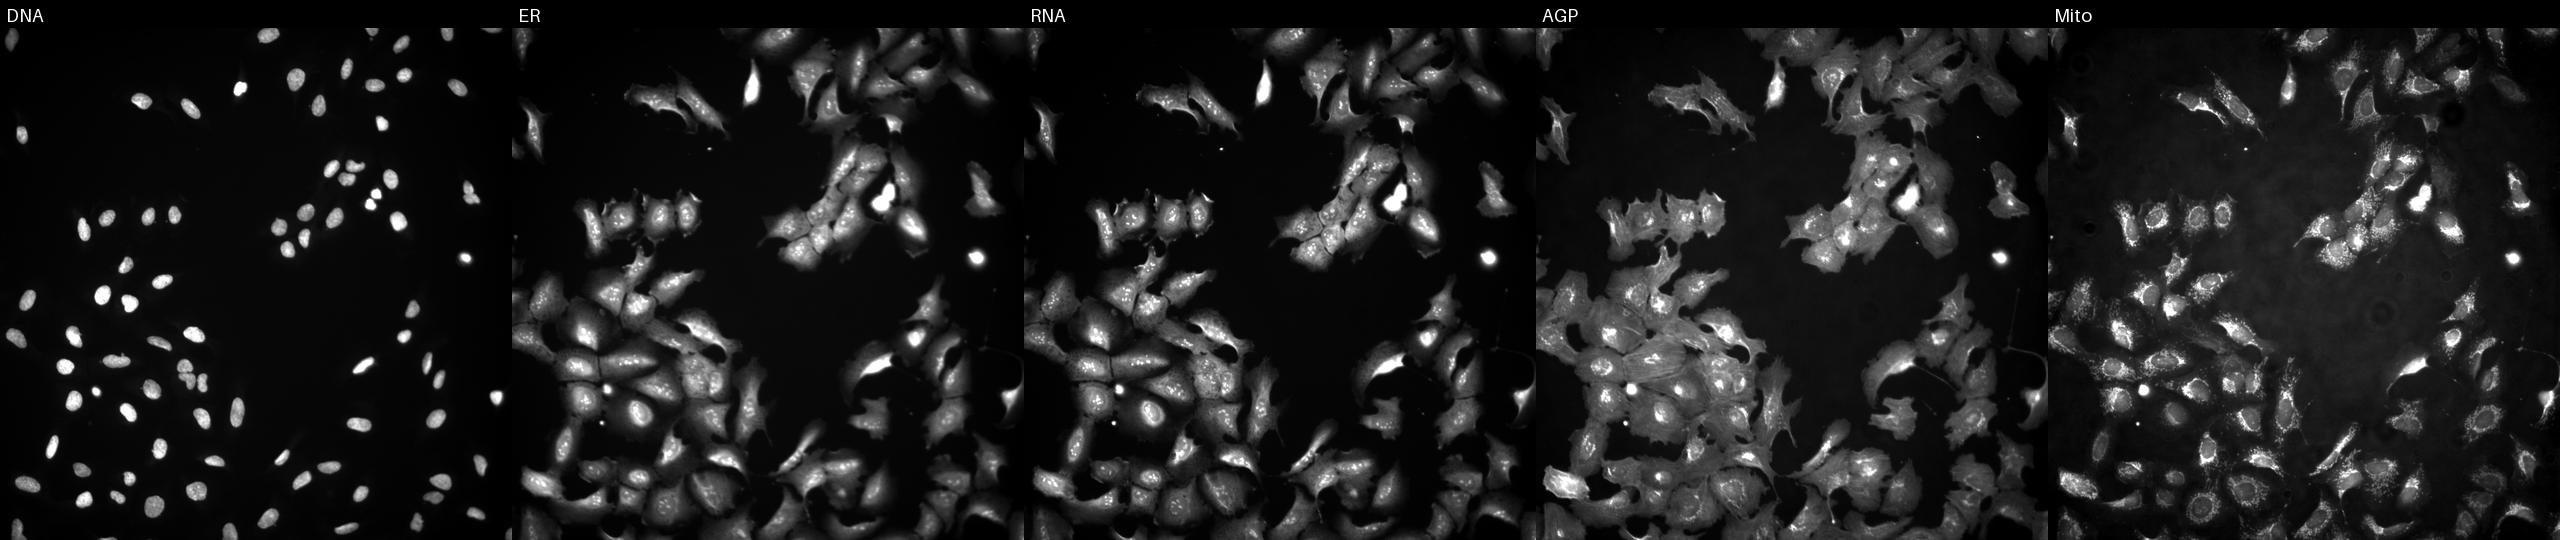
JUMP Cell Painting — ORF plate. U2OS cells with ELF1 overexpressed (ORF). Channels (left→right): Hoechst 33342, concanavalin A, SYTO 14, phalloidin and WGA, MitoTracker.